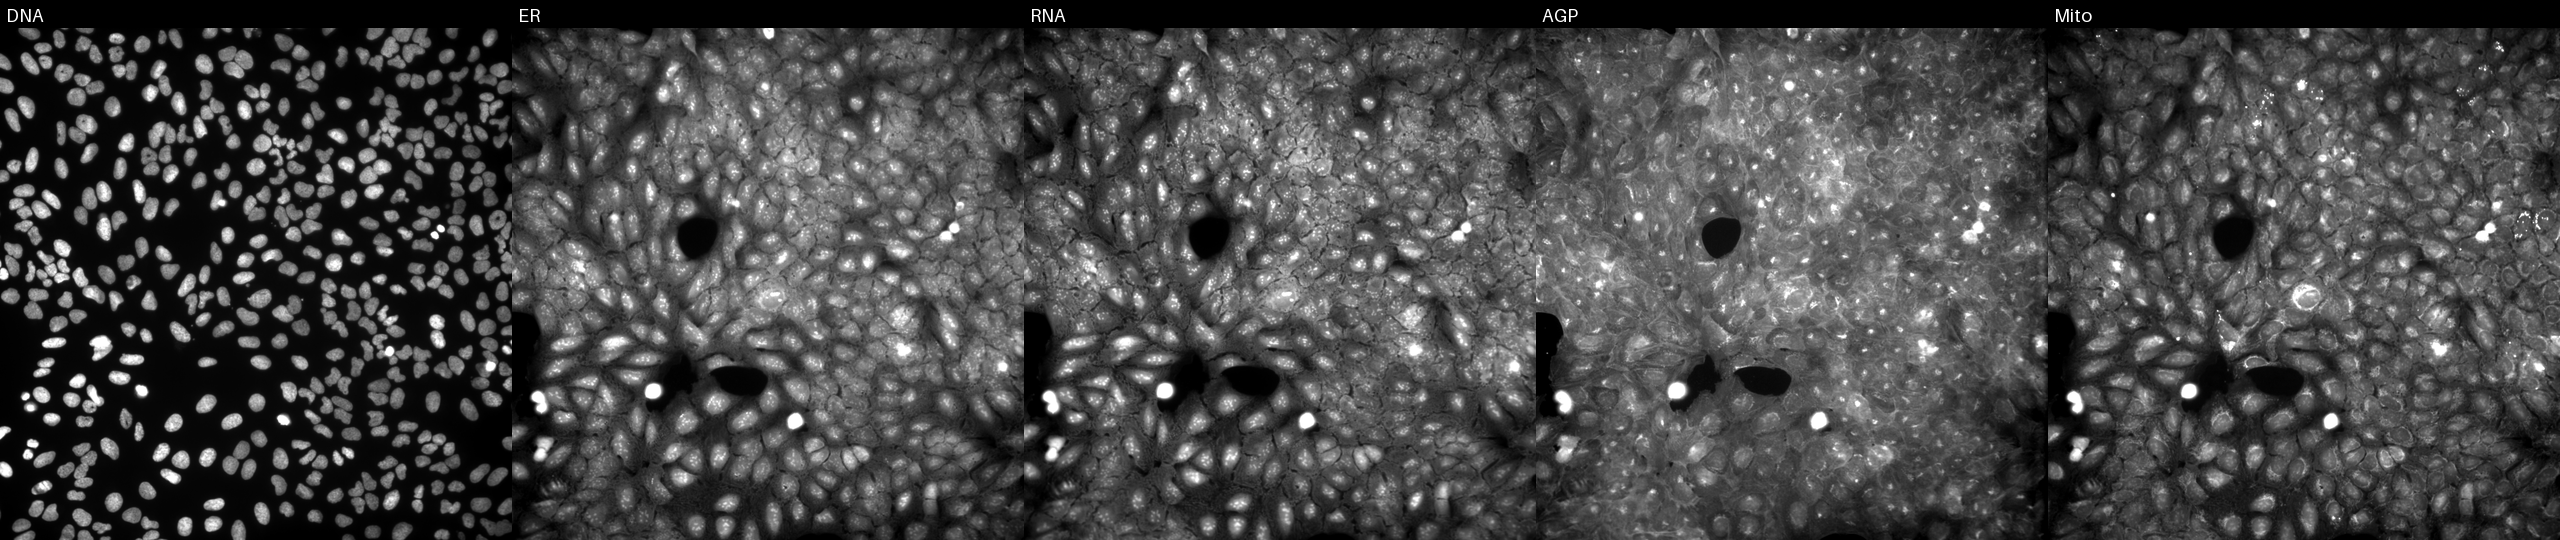
JUMP Cell Painting — COMPOUND plate. U2OS cells perturbed with a small-molecule compound (InChIKey OXLNPDCQIGWOPP-UHFFFAOYSA-N) (JUMP id JCP2022_066775). From left to right: DNA, ER, RNA, AGP, and Mito.